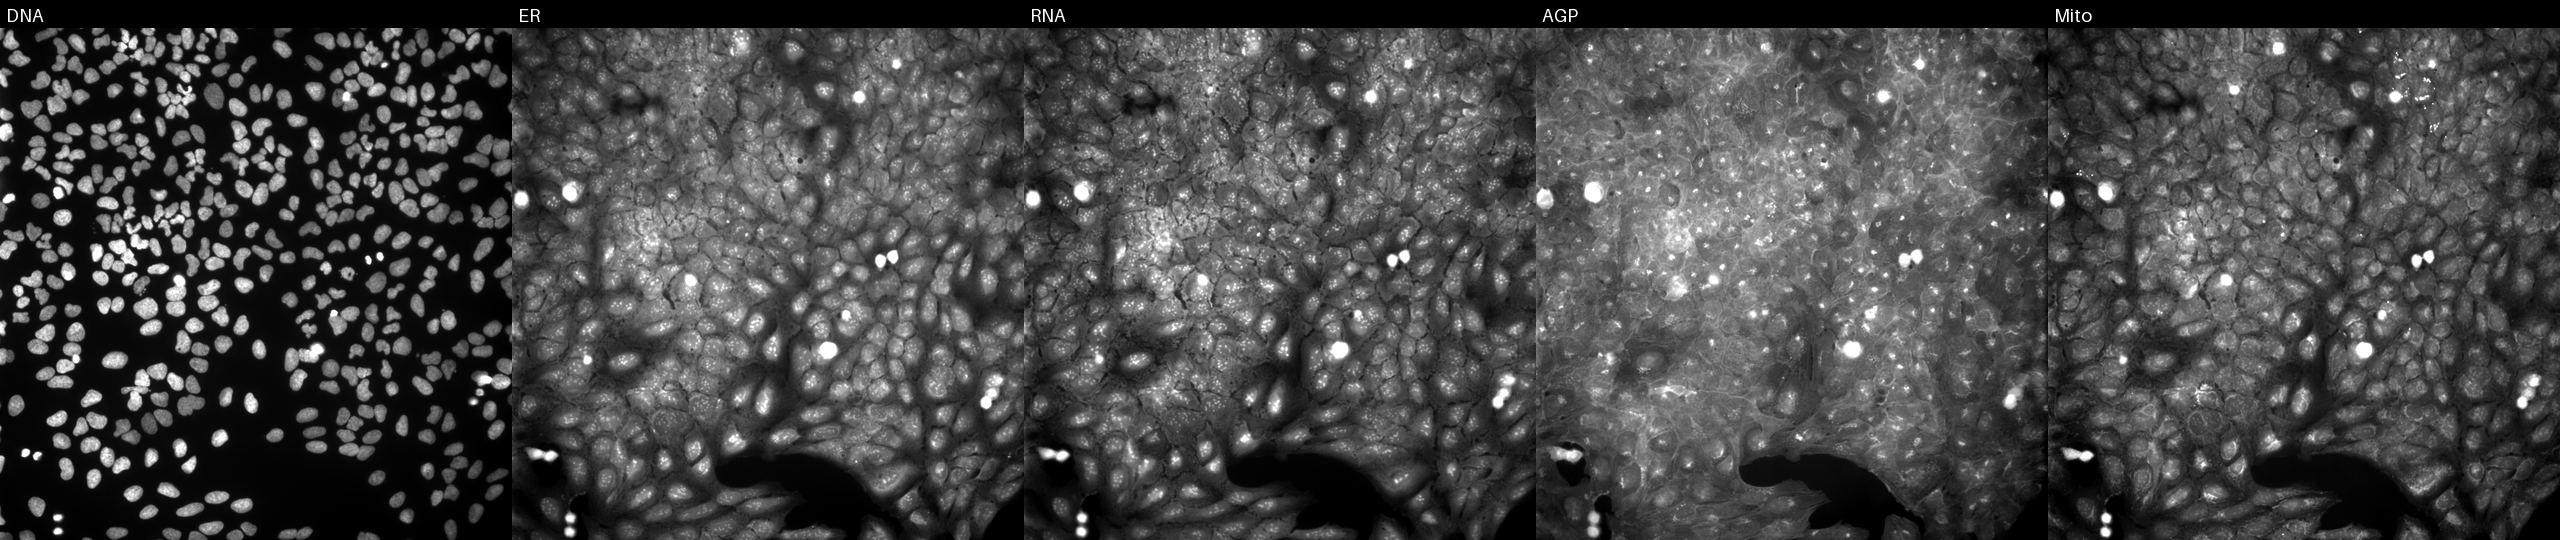
U2OS cells, Cell Painting assay, perturbed with a small-molecule compound (InChIKey ZBXYRTPFEXLFNO-UHFFFAOYSA-N) (JUMP id JCP2022_112364). The five panels, left to right, show Hoechst 33342, concanavalin A, SYTO 14, phalloidin and WGA, MitoTracker. Each panel is percentile-stretched 16-bit fluorescence. Source 9, plate GR00003381, well N20.